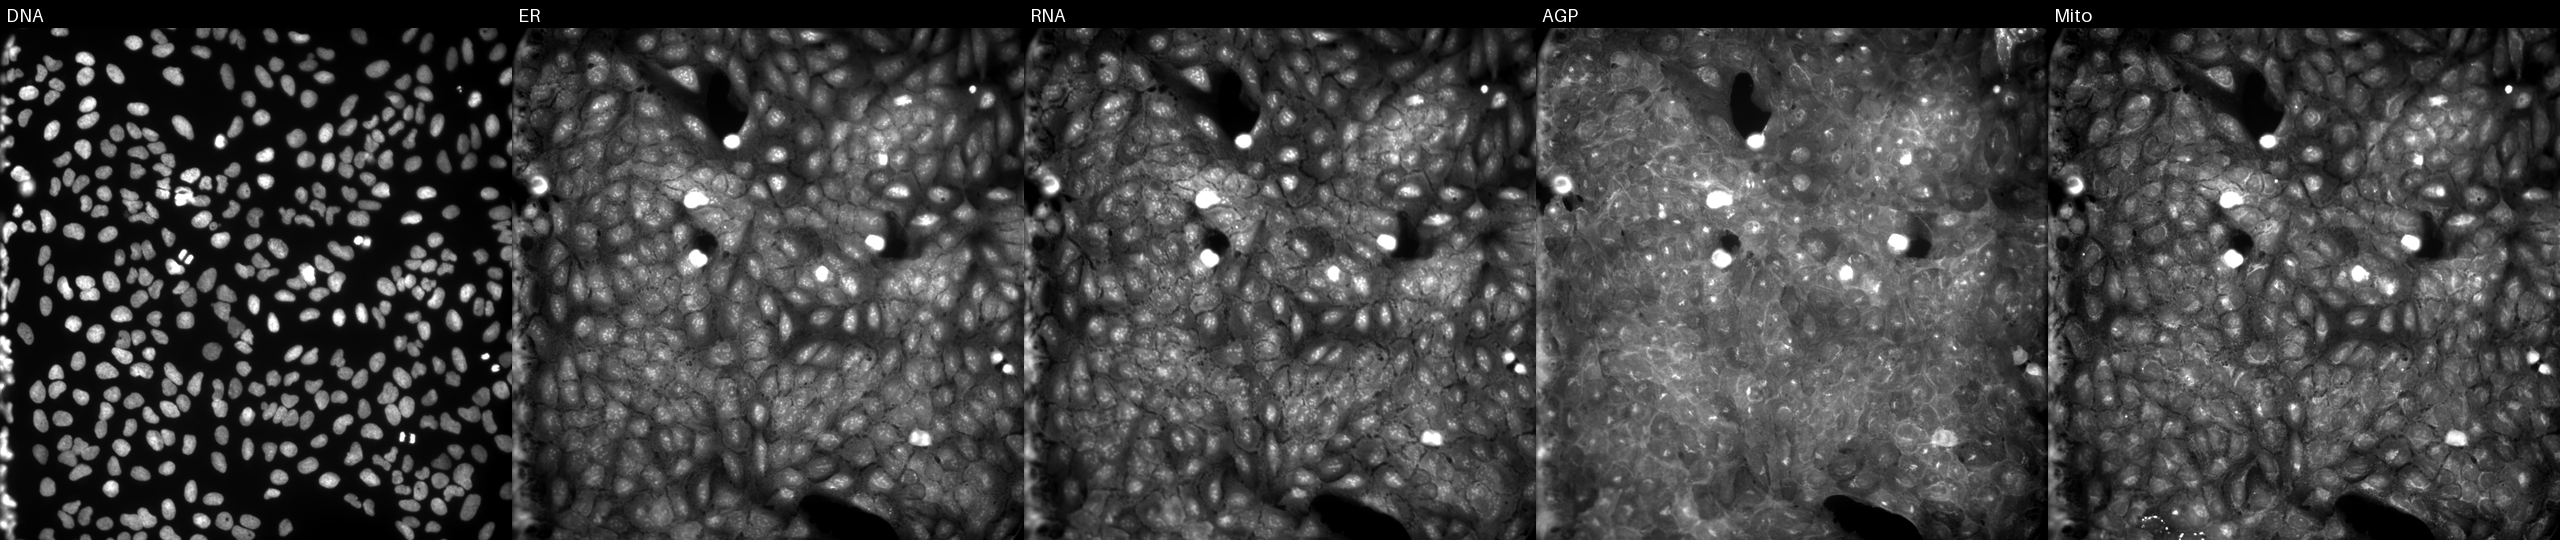
High-content fluorescence microscopy (Cell Painting). Cell line: U2OS. Perturbation: exposed to a small-molecule compound (InChIKey JSPWKXVREJVMOS-UHFFFAOYSA-N) (JUMP id JCP2022_041897). Channels (left→right): Hoechst 33342, concanavalin A, SYTO 14, phalloidin and WGA, MitoTracker. Source 9, plate GR00003382, well Z09.